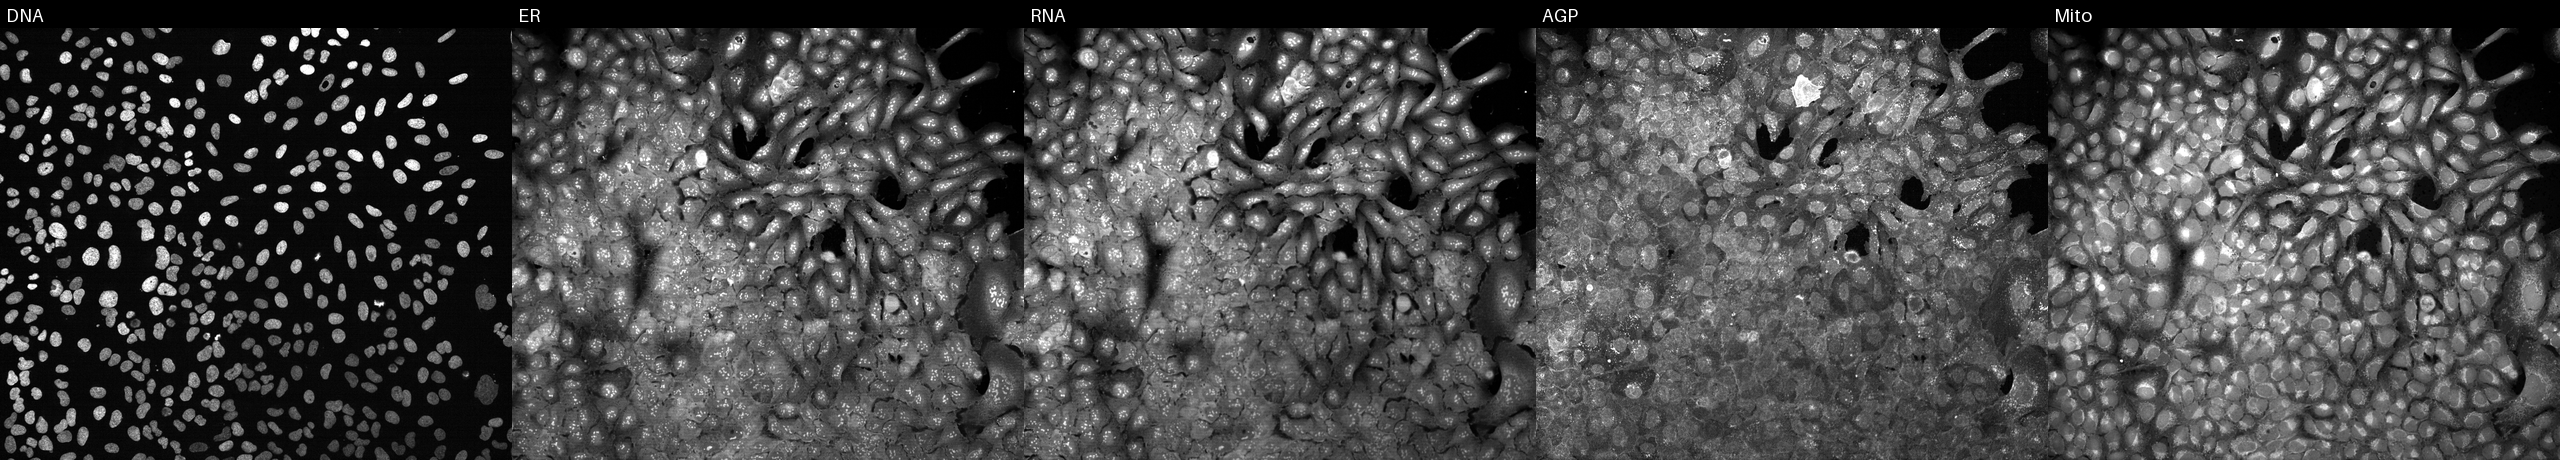
The five panels, left to right, show DNA (nuclei); ER (endoplasmic reticulum); RNA (nucleoli and cytoplasmic RNA); AGP (actin cytoskeleton, Golgi, and plasma membrane); Mito (mitochondria). U2OS osteosarcoma cells with PCYT2 knocked out by CRISPR. Cell Painting assay, JUMP-CP dataset.